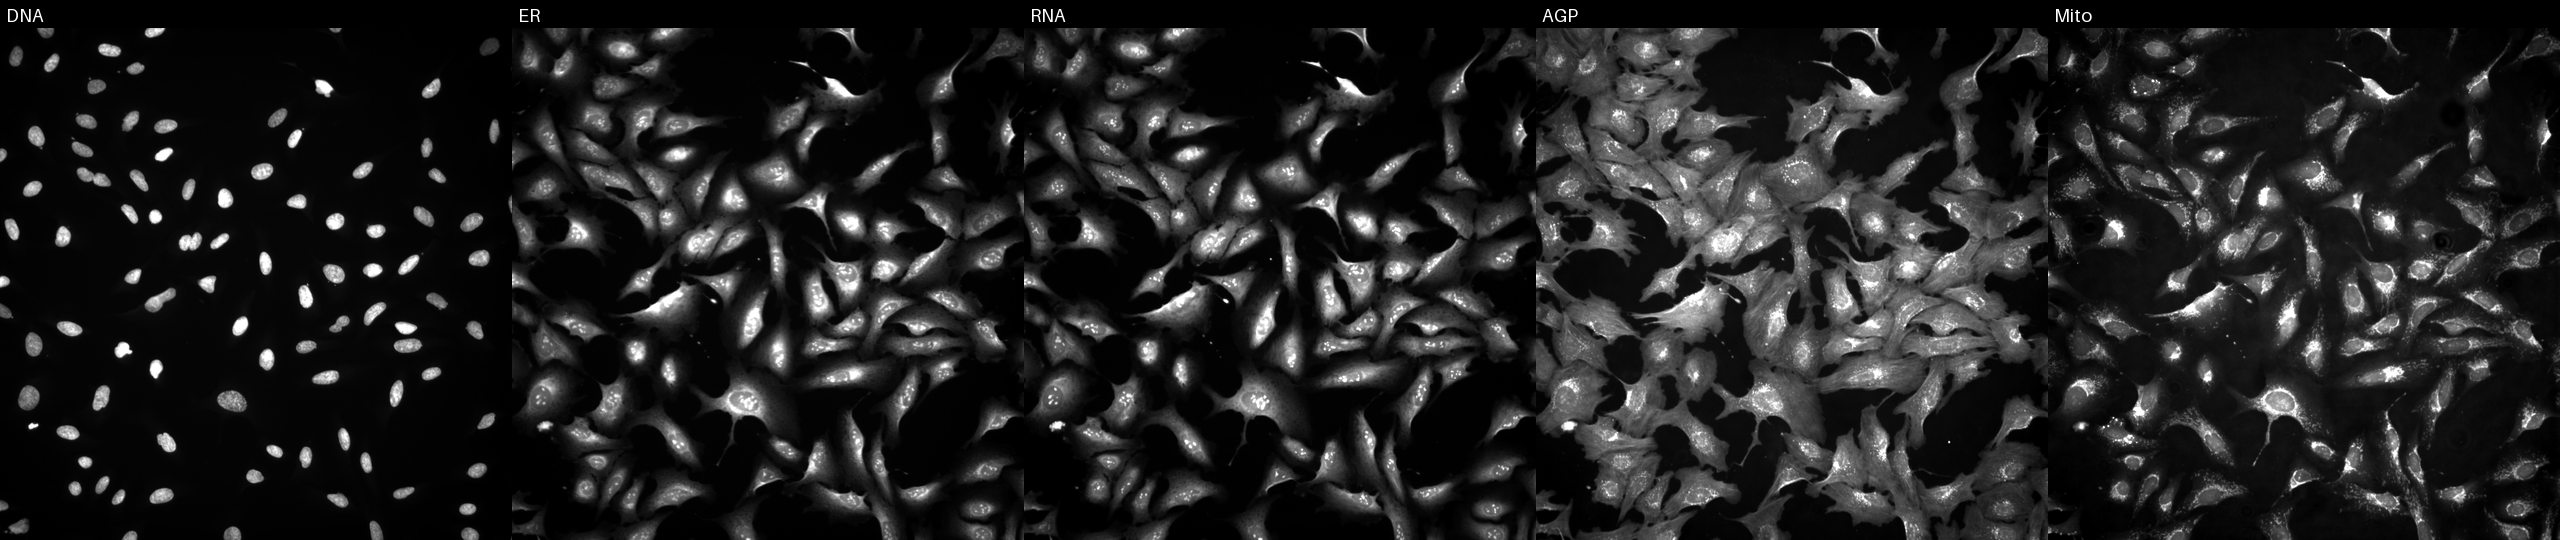
High-content fluorescence microscopy (Cell Painting). Cell line: U2OS. Perturbation: overexpressing HIPK1 via ORF transduction. Panels show, left to right, DNA (nuclei); ER (endoplasmic reticulum); RNA (nucleoli and cytoplasmic RNA); AGP (actin cytoskeleton, Golgi, and plasma membrane); Mito (mitochondria).